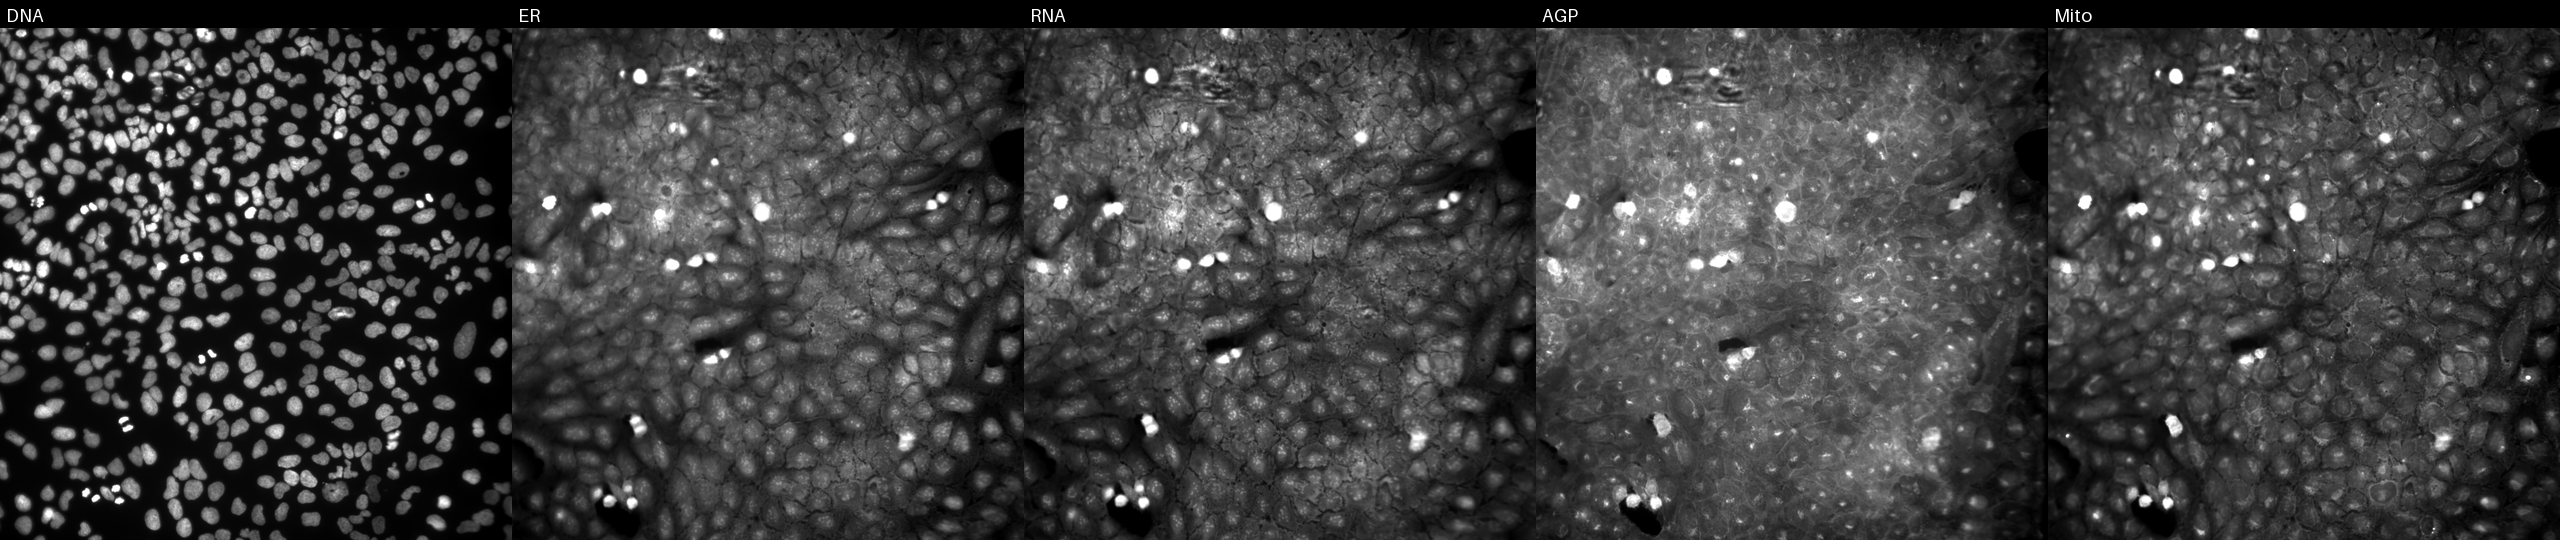
JUMP Cell Painting — COMPOUND plate. U2OS cells exposed to DMSO alone as a negative control (JUMP id JCP2022_033924). Channels (left→right): DNA (nuclei); ER (endoplasmic reticulum); RNA (nucleoli and cytoplasmic RNA); AGP (actin cytoskeleton, Golgi, and plasma membrane); Mito (mitochondria).